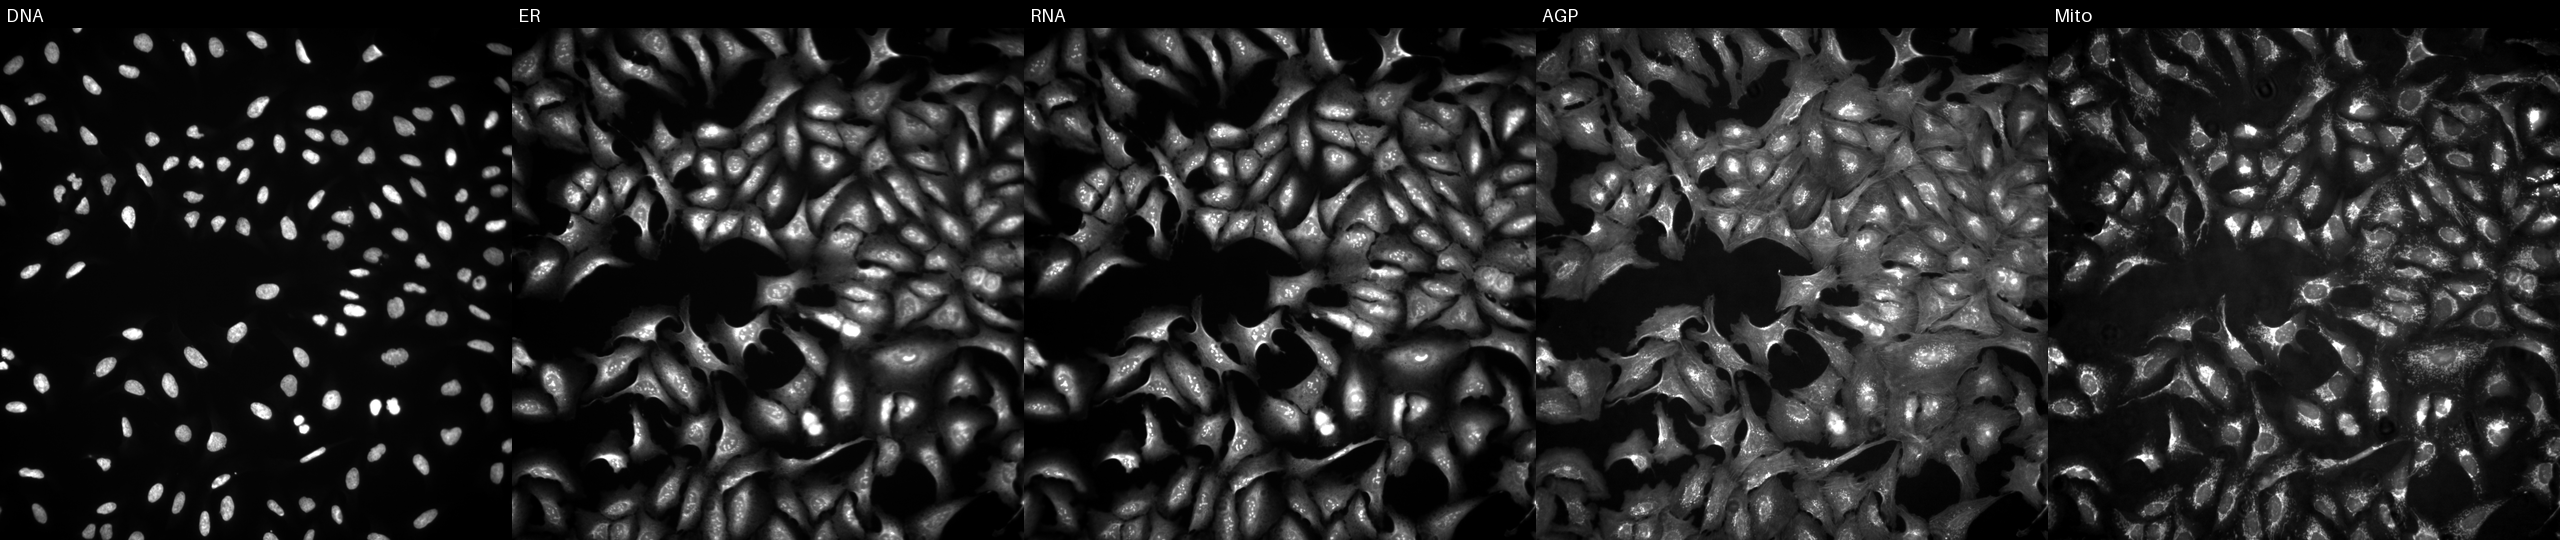
This image strip shows the five Cell Painting channels for a single field of U2OS cells transduced with an ORF construct for TPM3. The five panels, left to right, show DNA, ER, RNA, AGP, and Mito. Source 4, plate BR00124787, well D22.